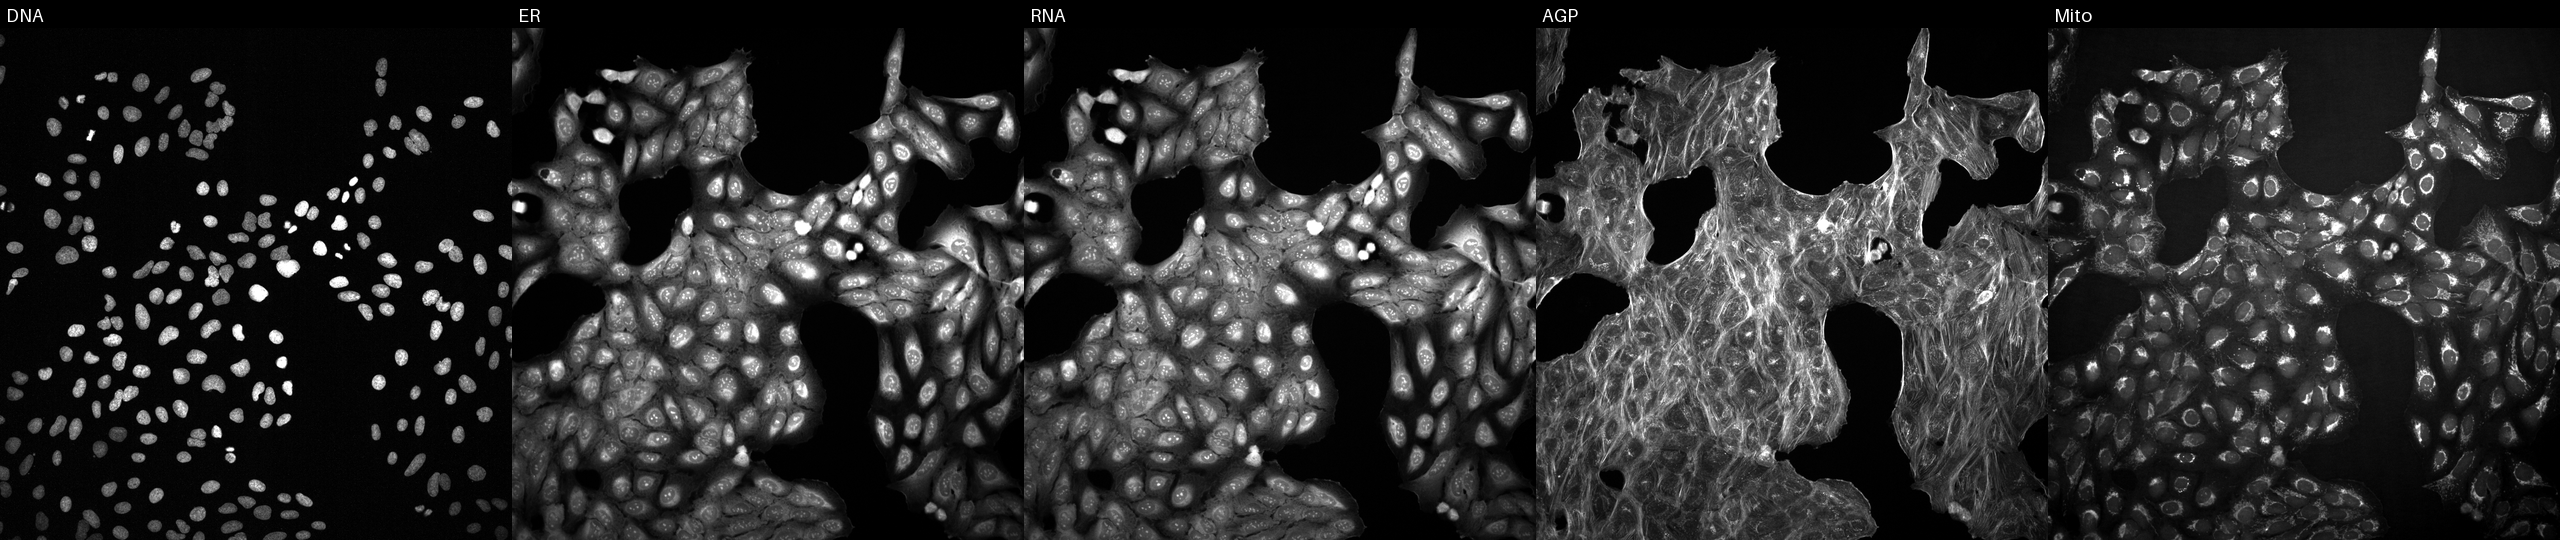
JUMP Cell Painting — COMPOUND plate. U2OS cells exposed to a small-molecule compound (InChIKey IPPQKRJBTSYLGA-UHFFFAOYSA-N). Channels (left→right): Hoechst 33342, concanavalin A, SYTO 14, phalloidin and WGA, MitoTracker.